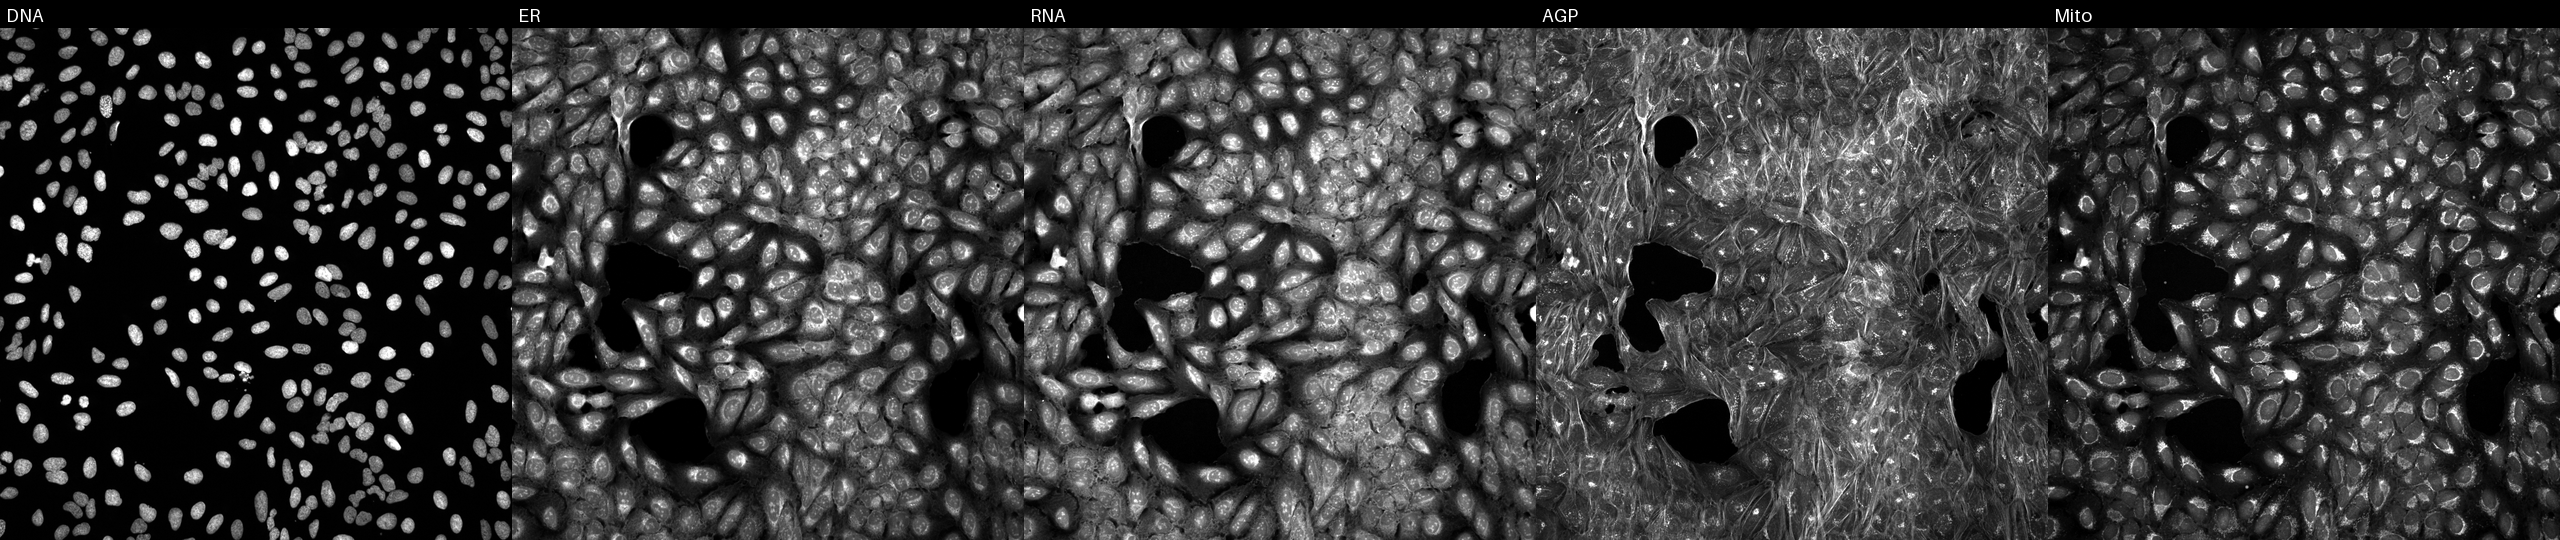
This image strip shows the five Cell Painting channels for a single field of U2OS cells treated with a small-molecule compound (InChIKey LPAHKJMGDSJDRG-UHFFFAOYSA-N). The five panels, left to right, show DNA (nuclei); ER (endoplasmic reticulum); RNA (nucleoli and cytoplasmic RNA); AGP (actin cytoskeleton, Golgi, and plasma membrane); Mito (mitochondria).